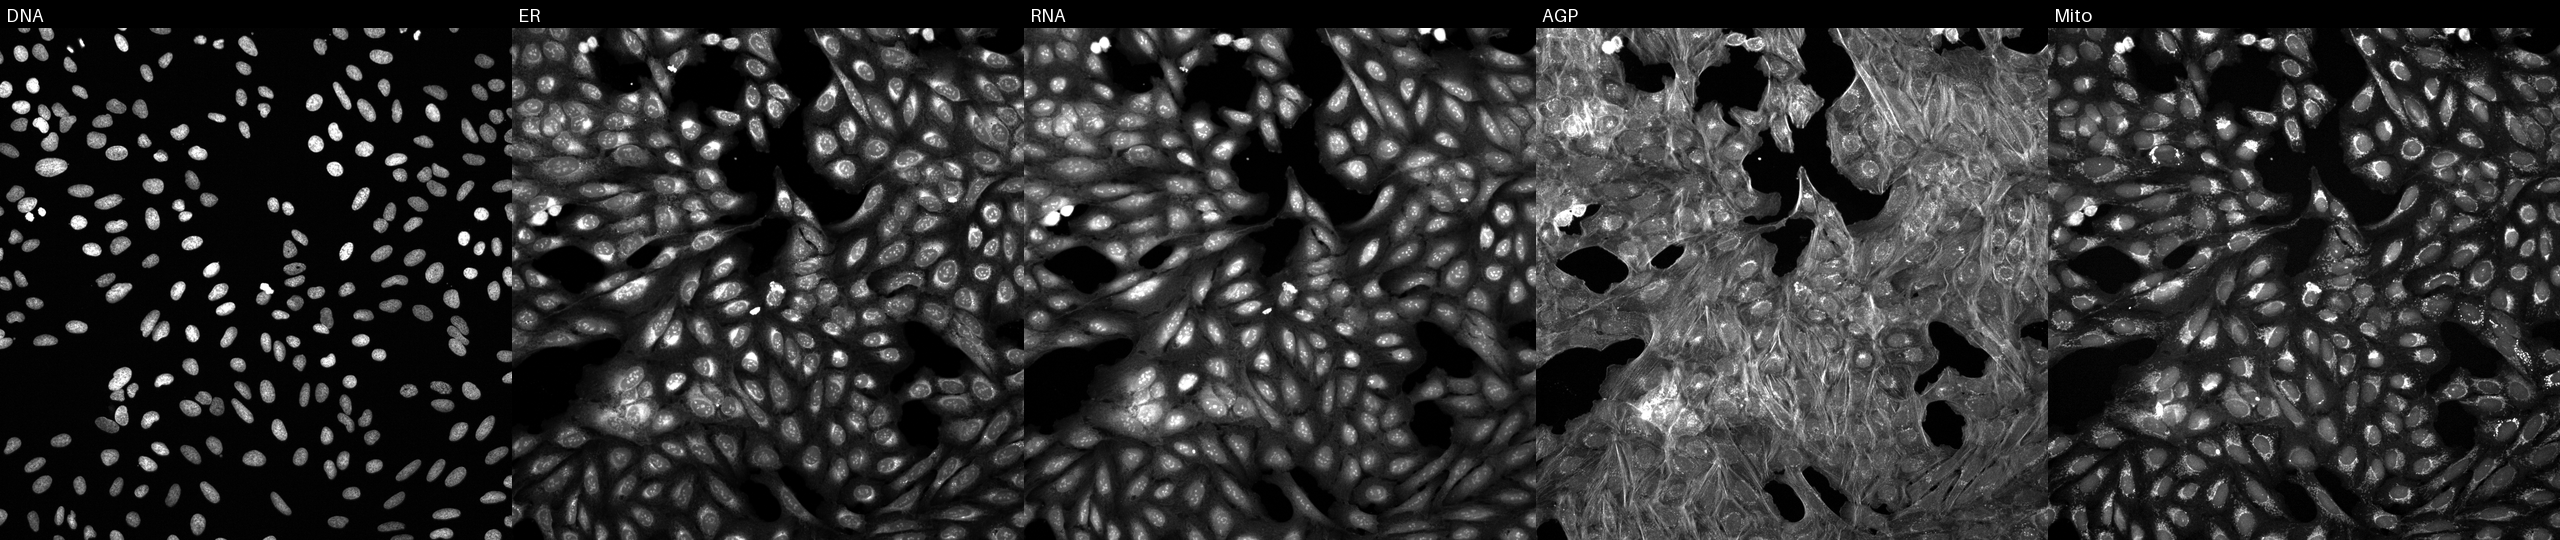
U2OS cells, Cell Painting assay, treated with a small-molecule compound (JUMP id JCP2022_053409). Channels (left→right): Hoechst 33342, concanavalin A, SYTO 14, phalloidin and WGA, MitoTracker. Each panel is percentile-stretched 16-bit fluorescence. Source 6, plate 110000294901, well G01.